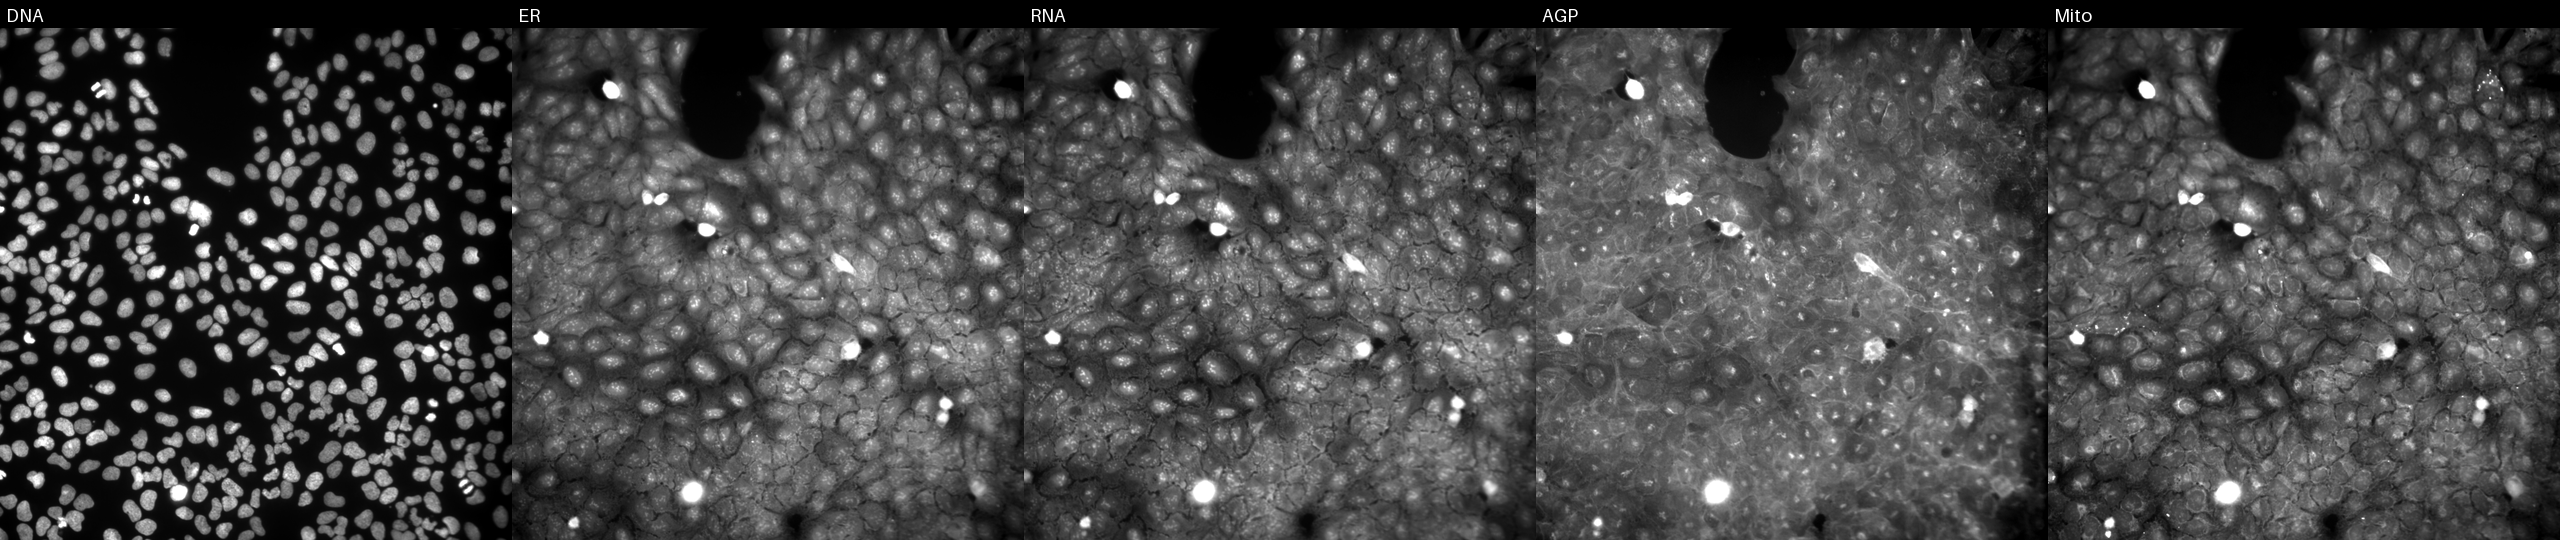
Five-channel Cell Painting image of U2OS cells treated with a small-molecule compound (InChIKey OXUCHEXFCAXUIP-UHFFFAOYSA-N). Panels show, left to right, Hoechst 33342, concanavalin A, SYTO 14, phalloidin and WGA, MitoTracker.